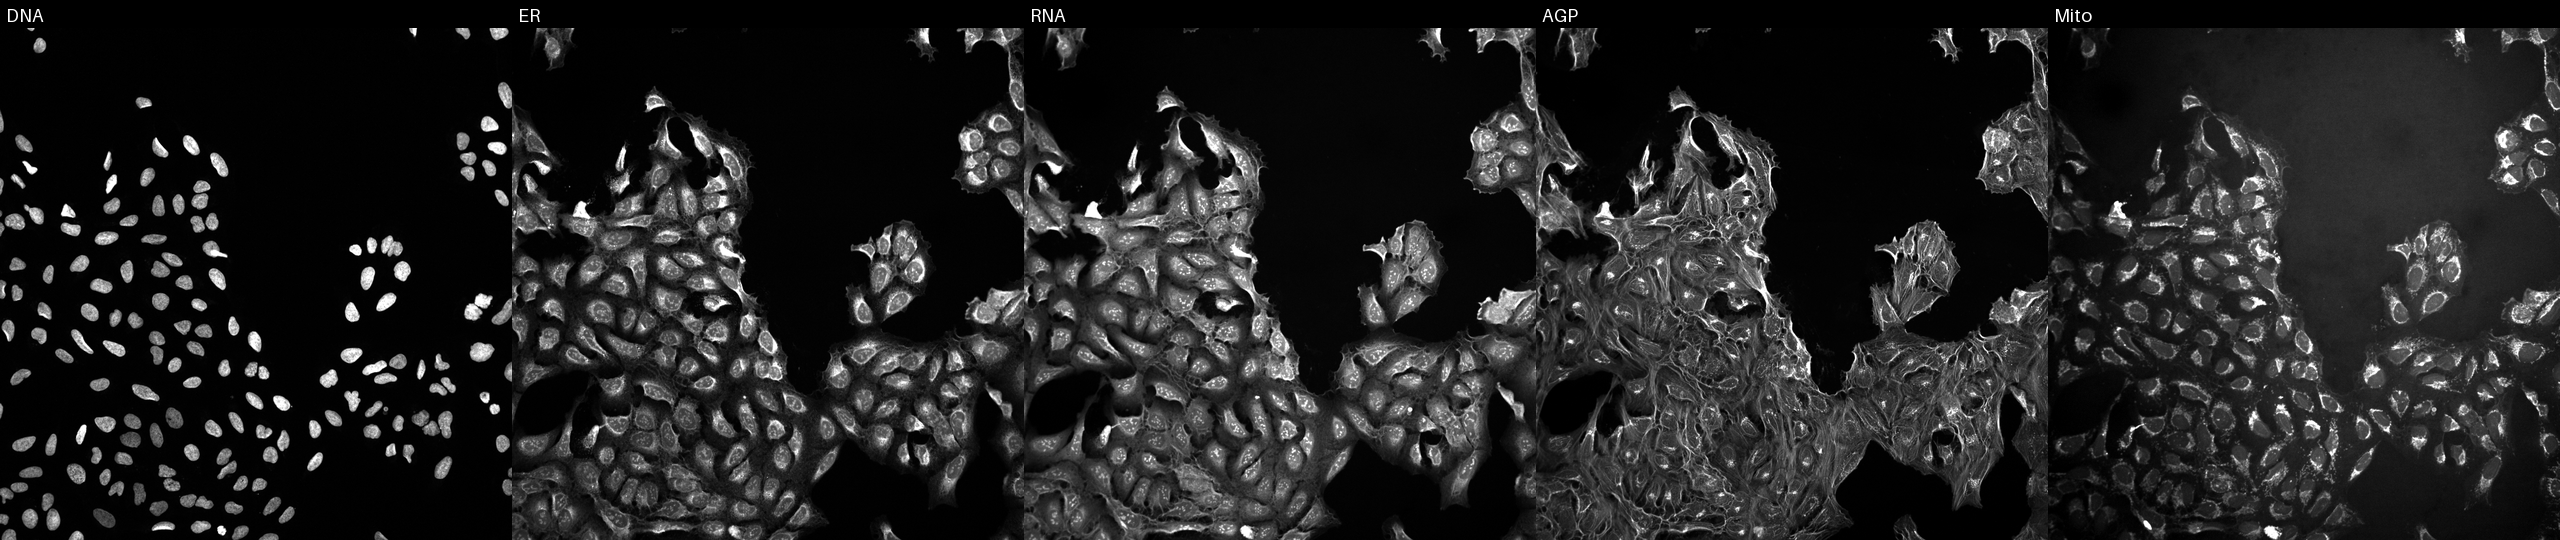
Panels show, left to right, DNA, ER, RNA, AGP, and Mito. U2OS osteosarcoma cells perturbed with a small-molecule compound (InChIKey HFNBQRWFEPFBLU-UHFFFAOYSA-N) (JUMP id JCP2022_029864). Cell Painting assay, JUMP-CP dataset.